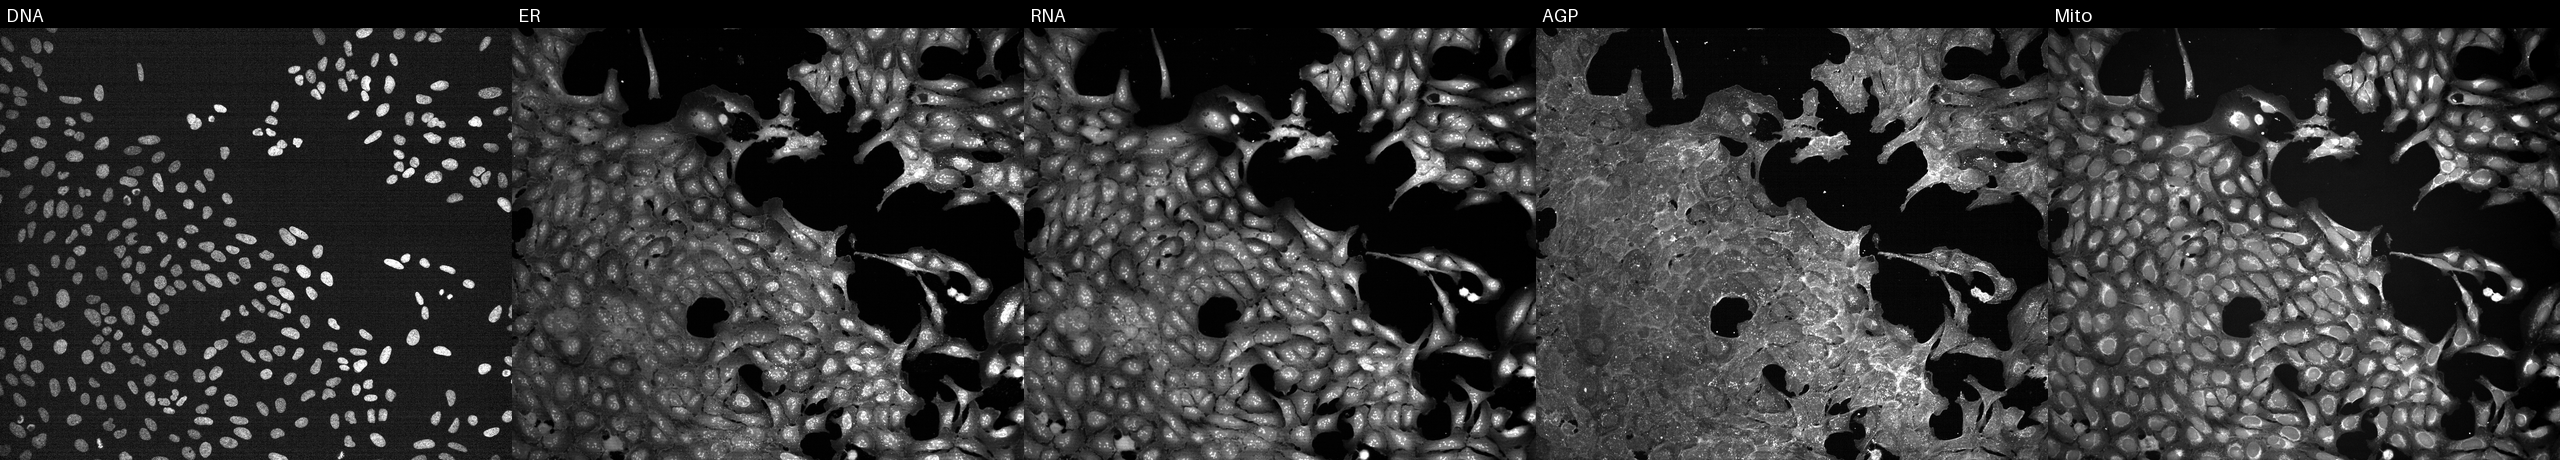
U2OS cells, Cell Painting assay, perturbed with a small-molecule compound (InChIKey HAQDEJPEAKWAAM-UHFFFAOYSA-N). Panels show, left to right, DNA, ER, RNA, AGP, and Mito. Each panel is percentile-stretched 16-bit fluorescence.